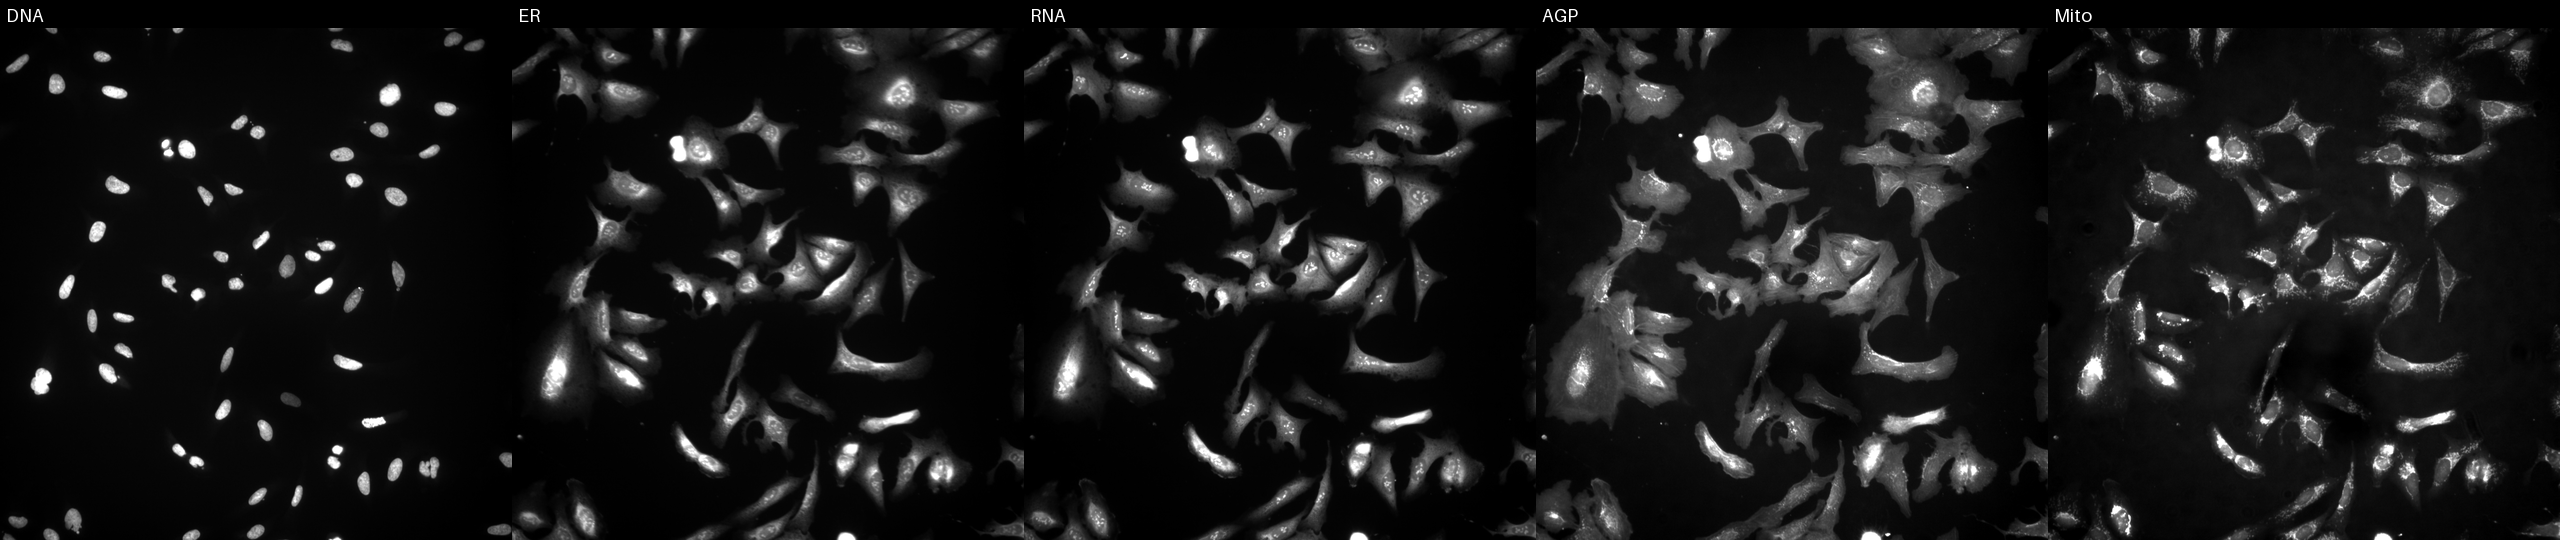
Panels show, left to right, DNA (nuclei); ER (endoplasmic reticulum); RNA (nucleoli and cytoplasmic RNA); AGP (actin cytoskeleton, Golgi, and plasma membrane); Mito (mitochondria). U2OS osteosarcoma cells transduced with an ORF construct for NTN5 (JUMP id JCP2022_904504). Cell Painting assay, JUMP-CP dataset. Source 4, plate BR00124790, well G13.